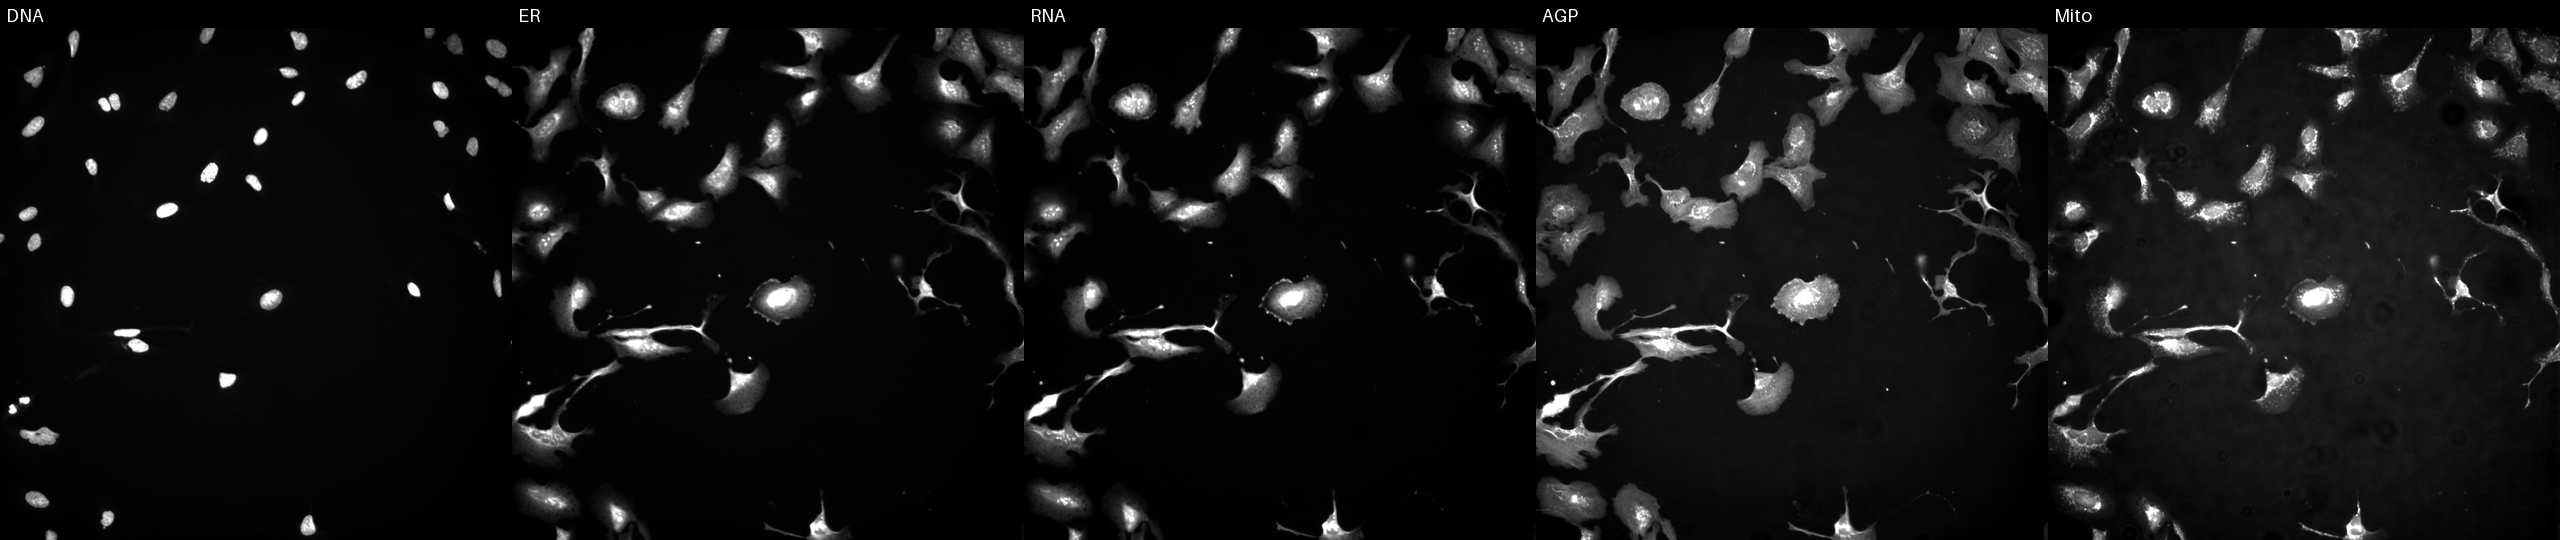
Channels (left→right): Hoechst 33342, concanavalin A, SYTO 14, phalloidin and WGA, MitoTracker. U2OS osteosarcoma cells transduced with an ORF construct for PRKCQ. Cell Painting assay, JUMP-CP dataset.